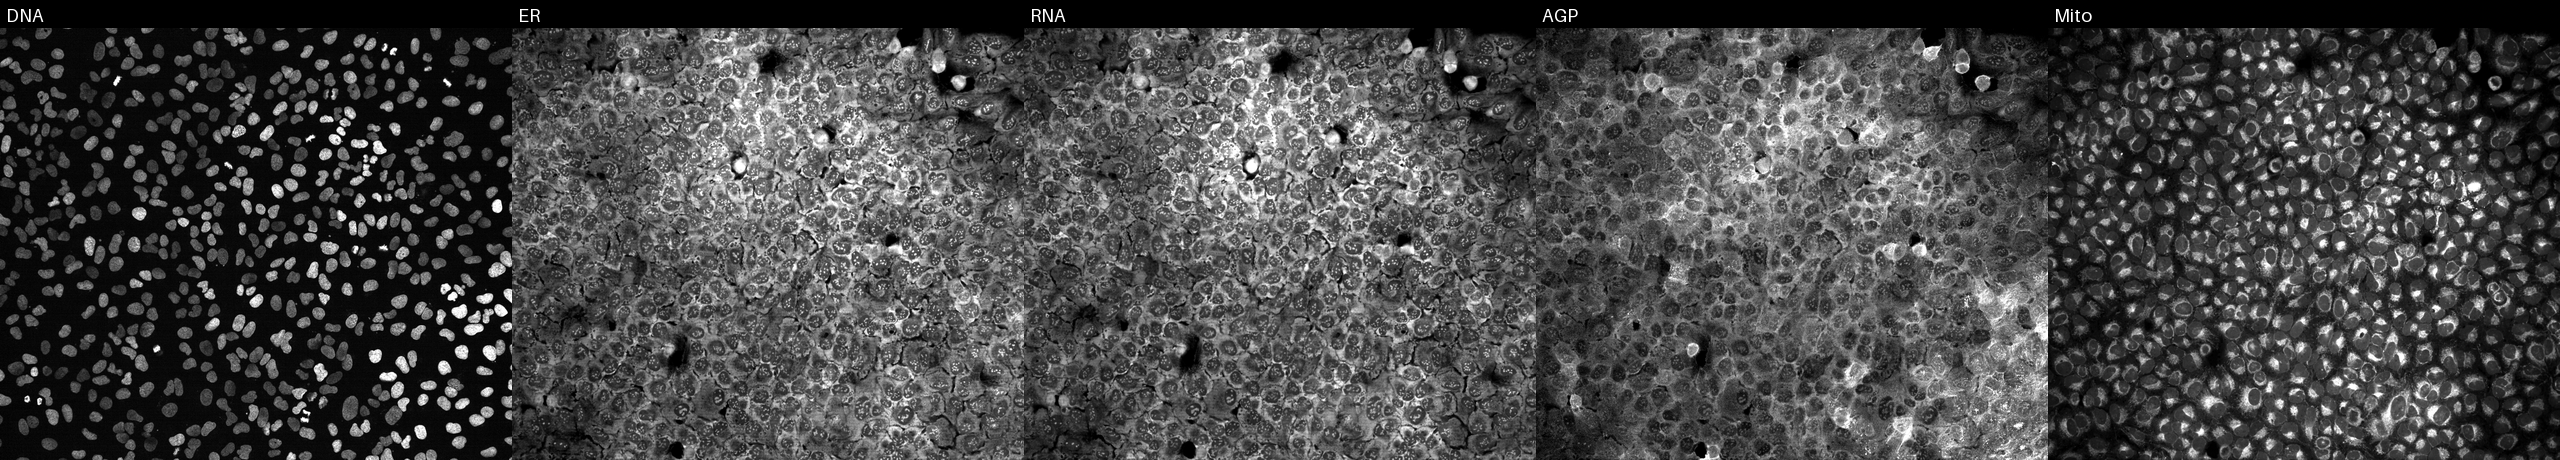
JUMP Cell Painting — CRISPR plate. U2OS cells following CRISPR knockout of GNPDA1 (JUMP id JCP2022_802778). Channels (left→right): DNA (nuclei); ER (endoplasmic reticulum); RNA (nucleoli and cytoplasmic RNA); AGP (actin cytoskeleton, Golgi, and plasma membrane); Mito (mitochondria). Source 13, plate CP-CC9-R2-01, well J04.